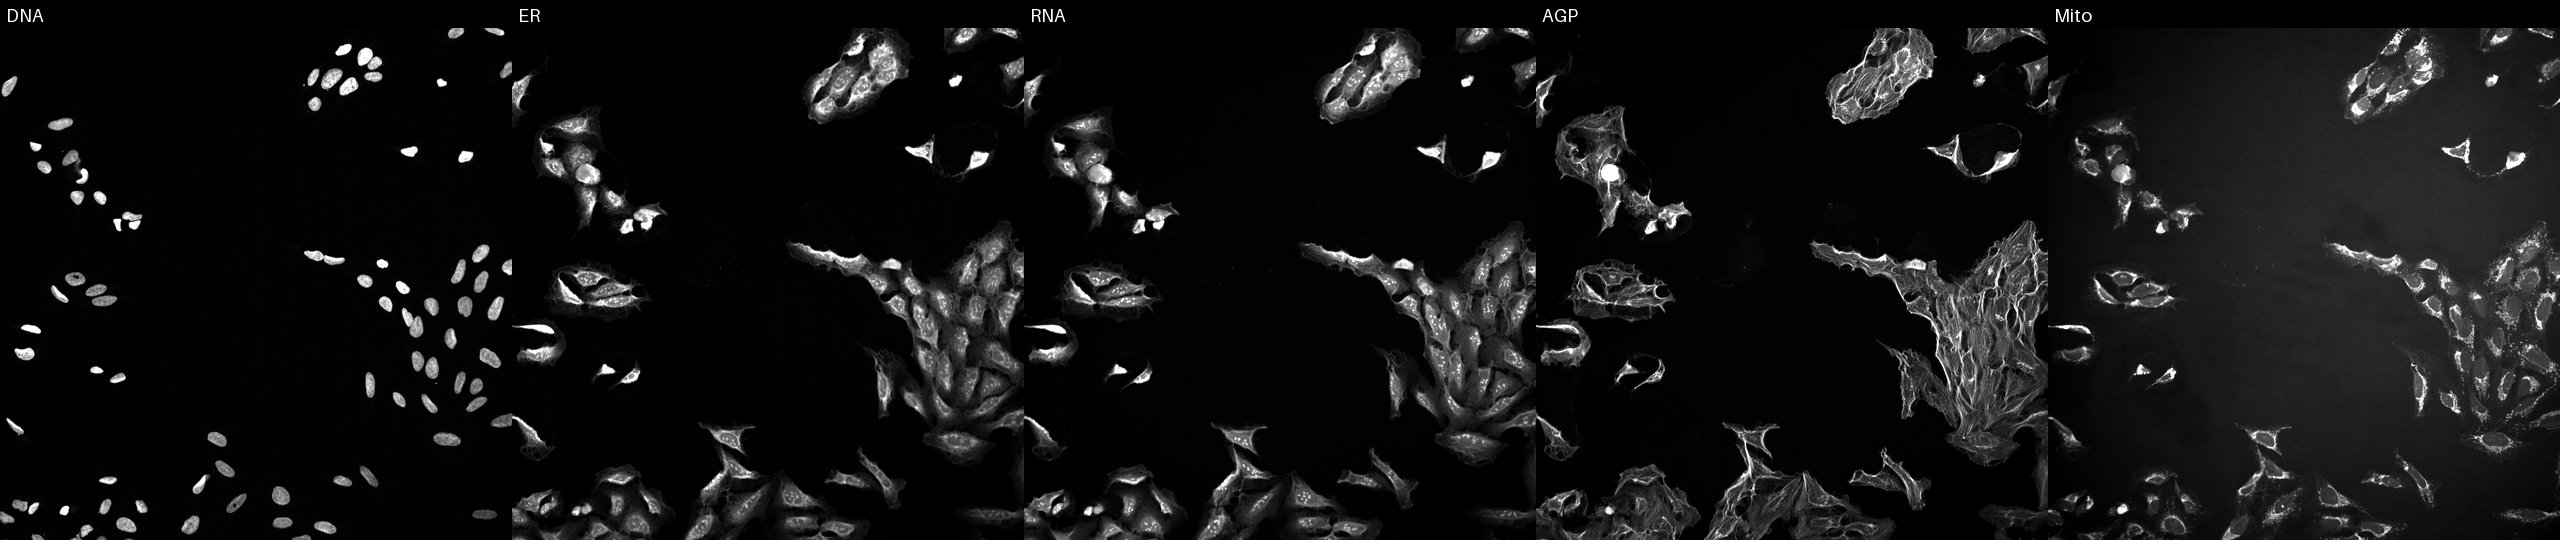
High-content fluorescence microscopy (Cell Painting). Cell line: U2OS. Perturbation: perturbed with a small-molecule compound (JUMP id JCP2022_042261). Channels (left→right): DNA (nuclei); ER (endoplasmic reticulum); RNA (nucleoli and cytoplasmic RNA); AGP (actin cytoskeleton, Golgi, and plasma membrane); Mito (mitochondria).